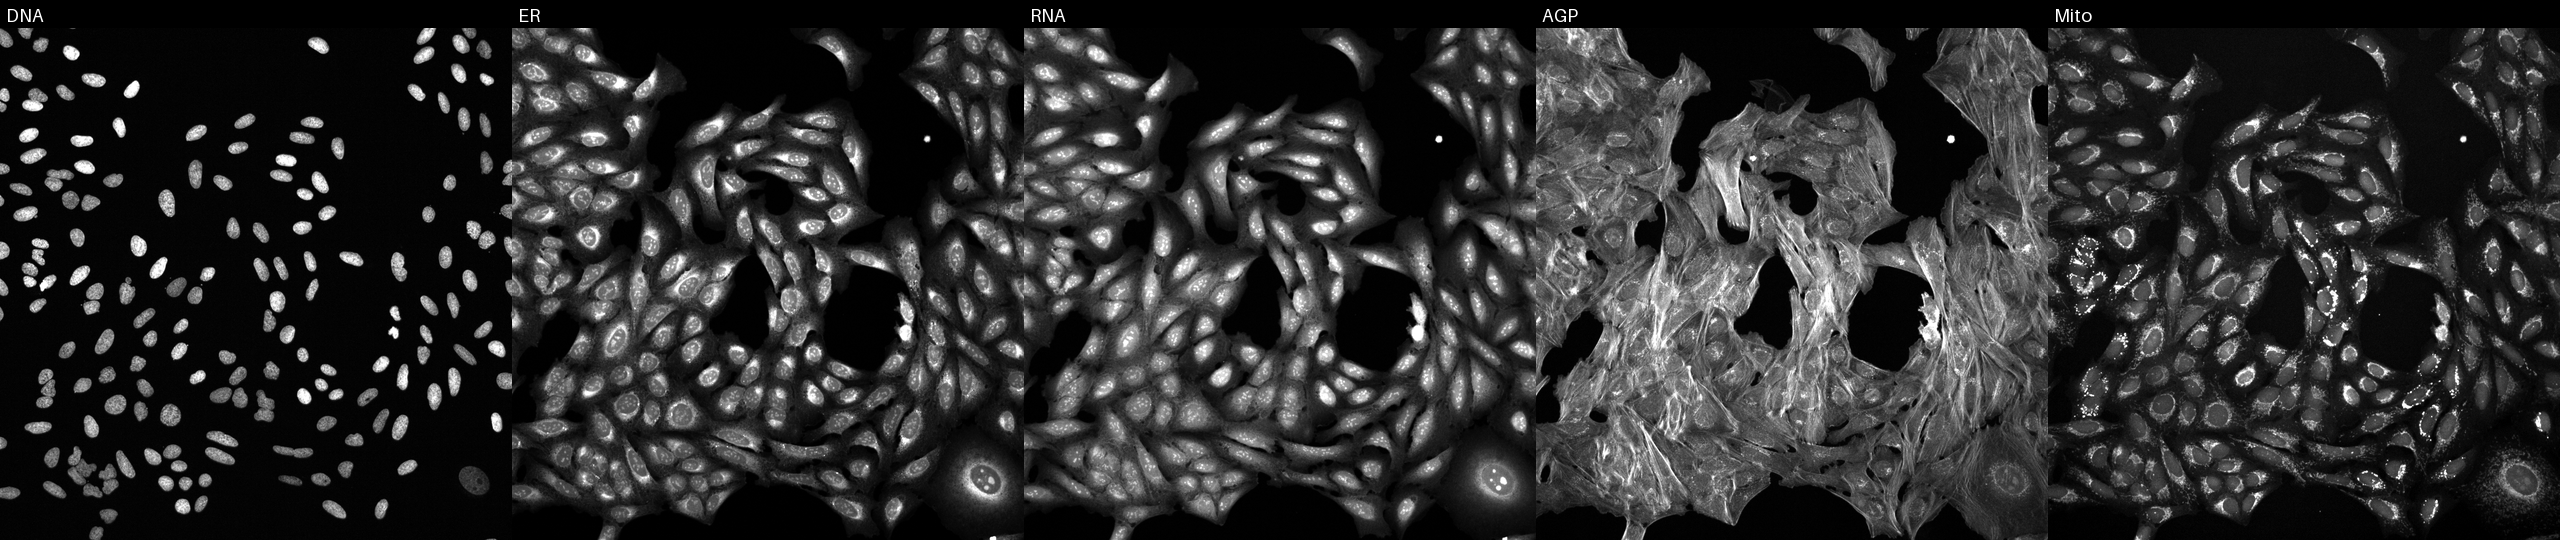
Five-channel Cell Painting image of U2OS cells perturbed with a small-molecule compound (InChIKey GGMGRHCBNJHWCP-UHFFFAOYSA-N). From left to right: DNA, ER, RNA, AGP, and Mito.